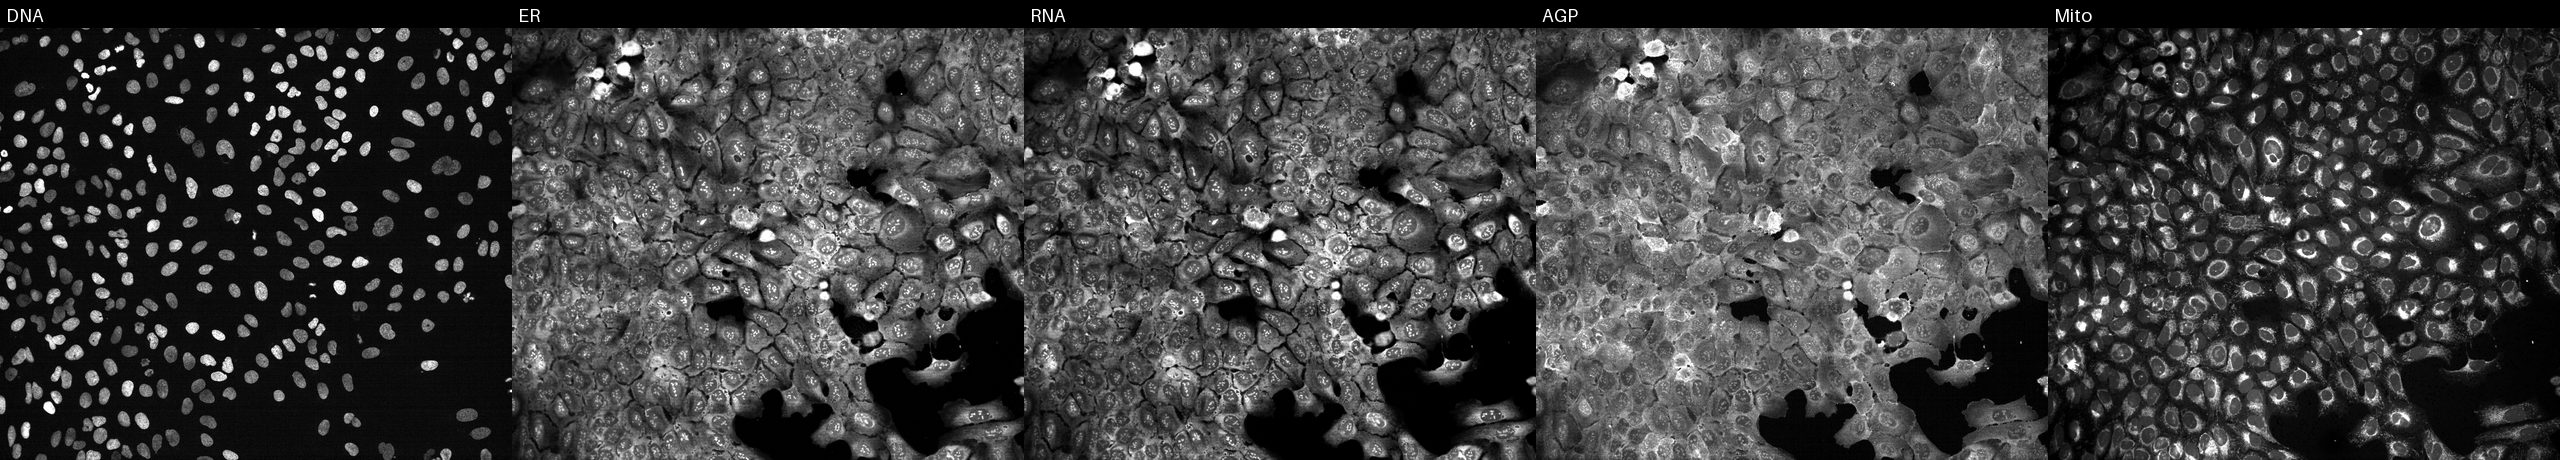
This image strip shows the five Cell Painting channels for a single field of U2OS cells CRISPR-edited to disrupt PTGIS (JUMP id JCP2022_805655). The five panels, left to right, show DNA (nuclei); ER (endoplasmic reticulum); RNA (nucleoli and cytoplasmic RNA); AGP (actin cytoskeleton, Golgi, and plasma membrane); Mito (mitochondria).